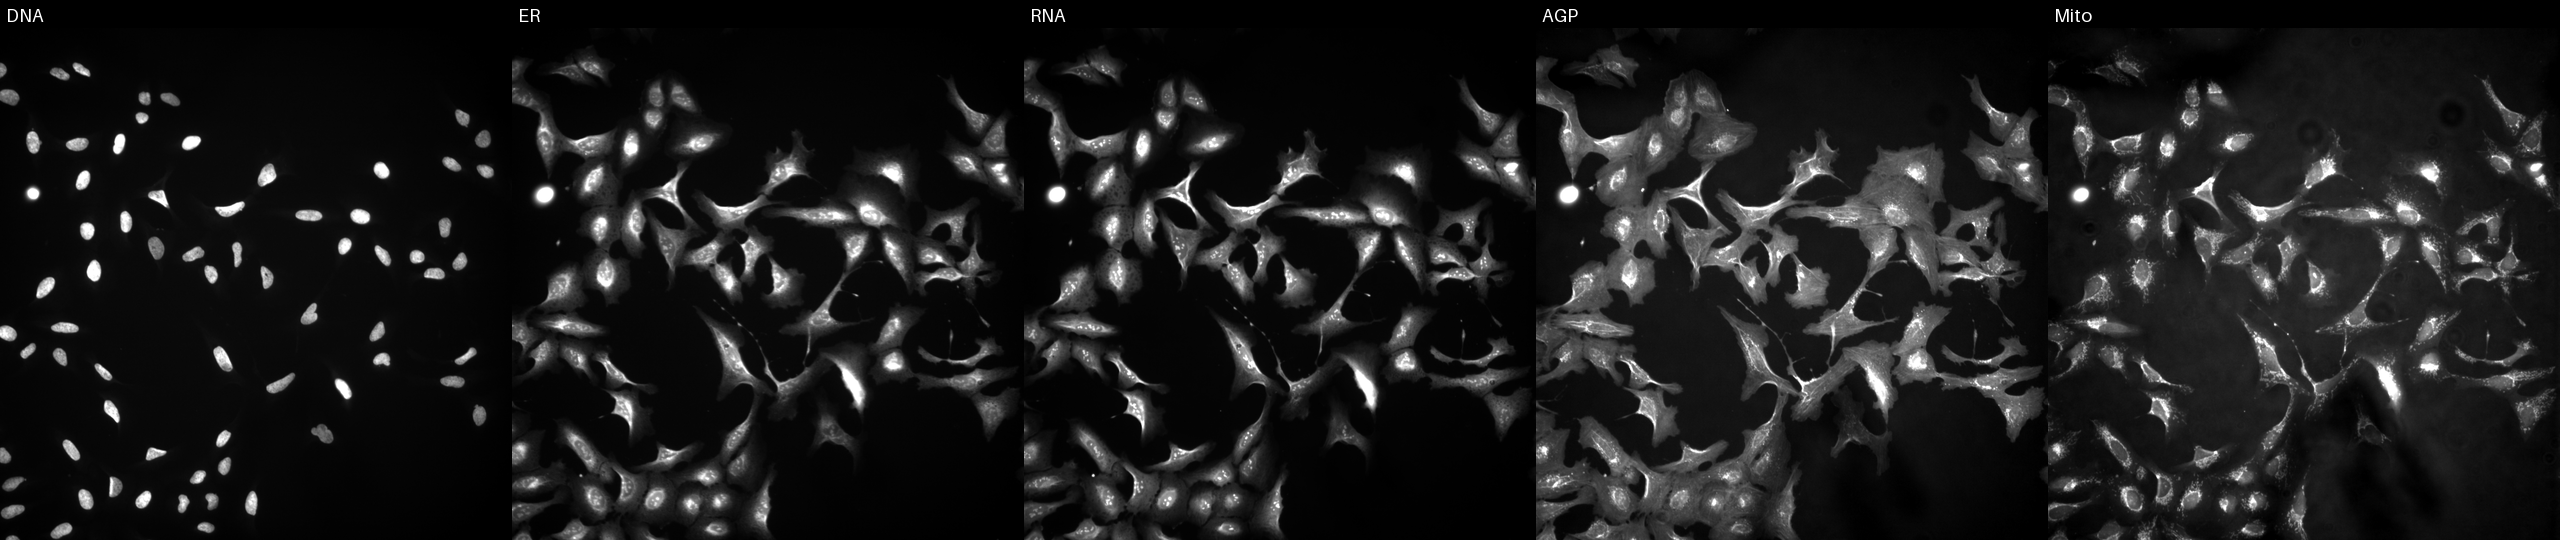
JUMP Cell Painting — ORF plate. U2OS cells transduced with an ORF construct for ARF3. The five panels, left to right, show Hoechst 33342, concanavalin A, SYTO 14, phalloidin and WGA, MitoTracker.